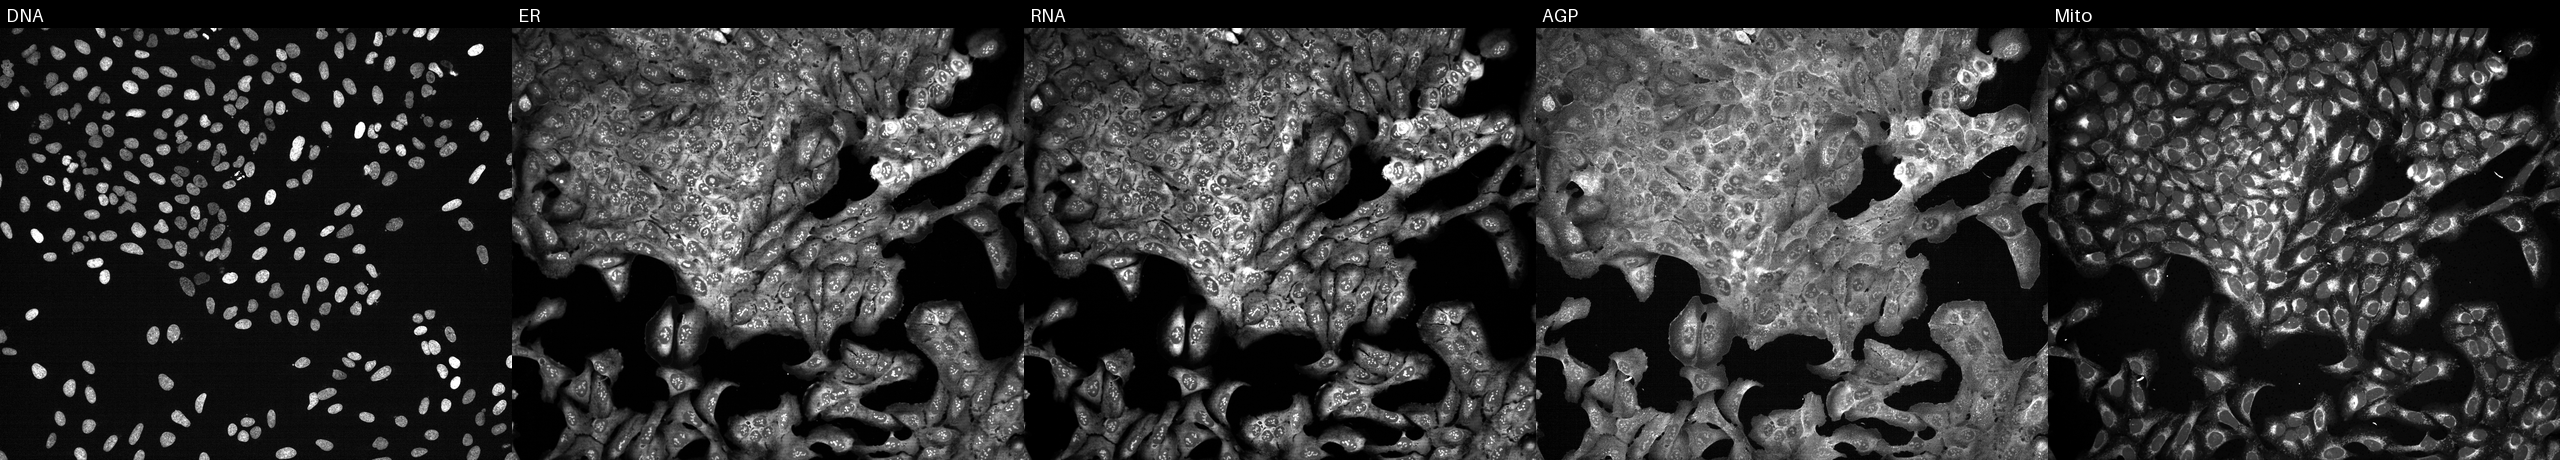
This image strip shows the five Cell Painting channels for a single field of U2OS cells CRISPR-edited to disrupt ARF3. Channels (left→right): DNA, ER, RNA, AGP, and Mito.